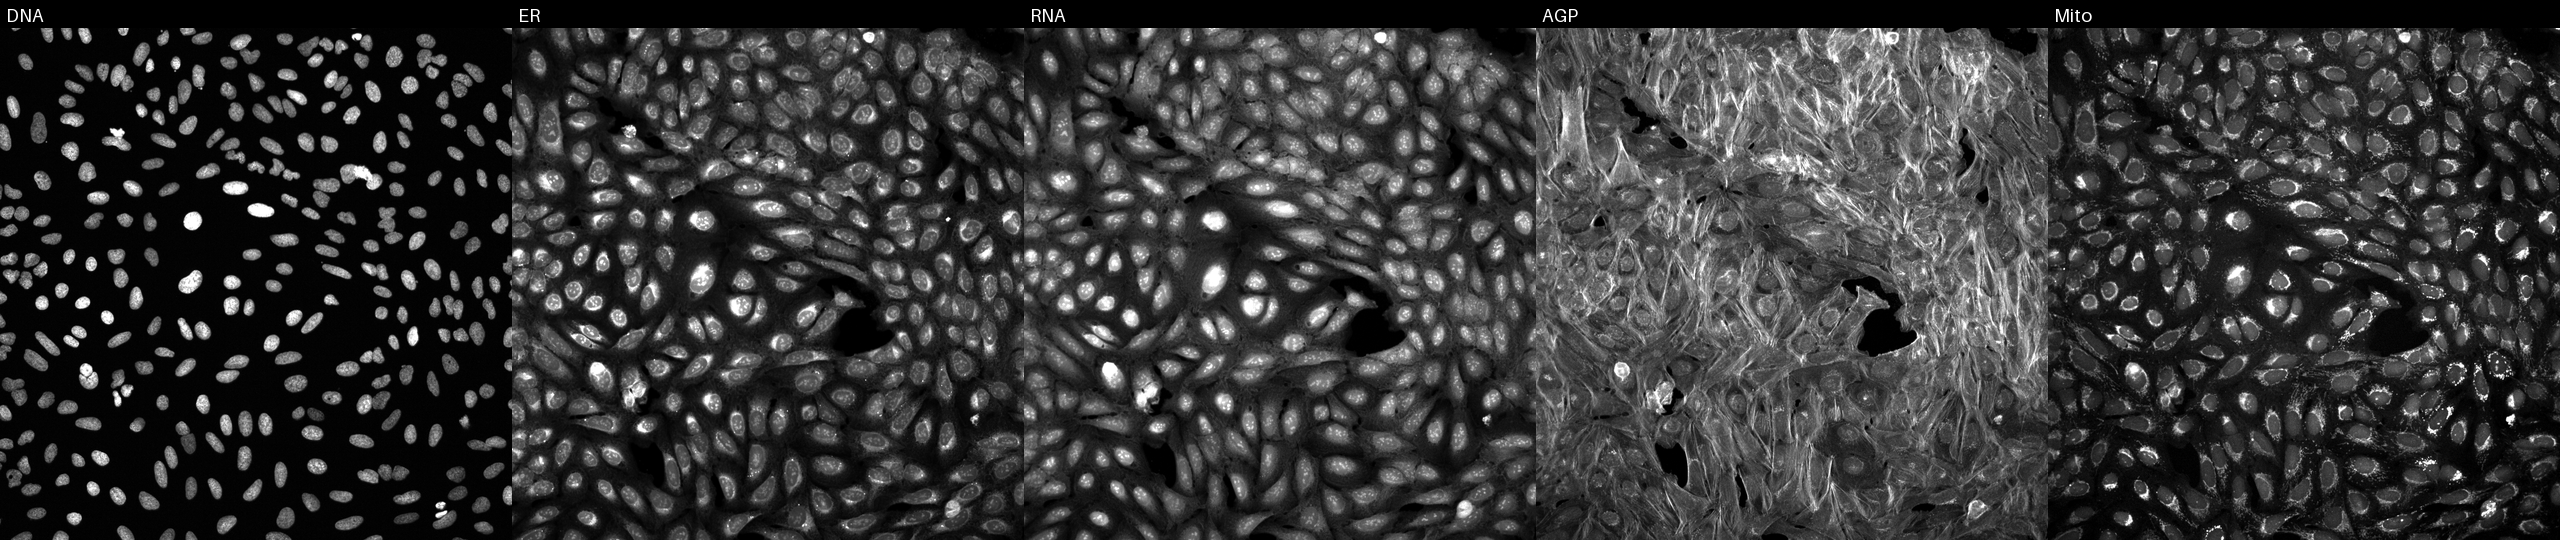
Five-channel Cell Painting image of U2OS cells exposed to a small-molecule compound. Channels (left→right): Hoechst 33342, concanavalin A, SYTO 14, phalloidin and WGA, MitoTracker.